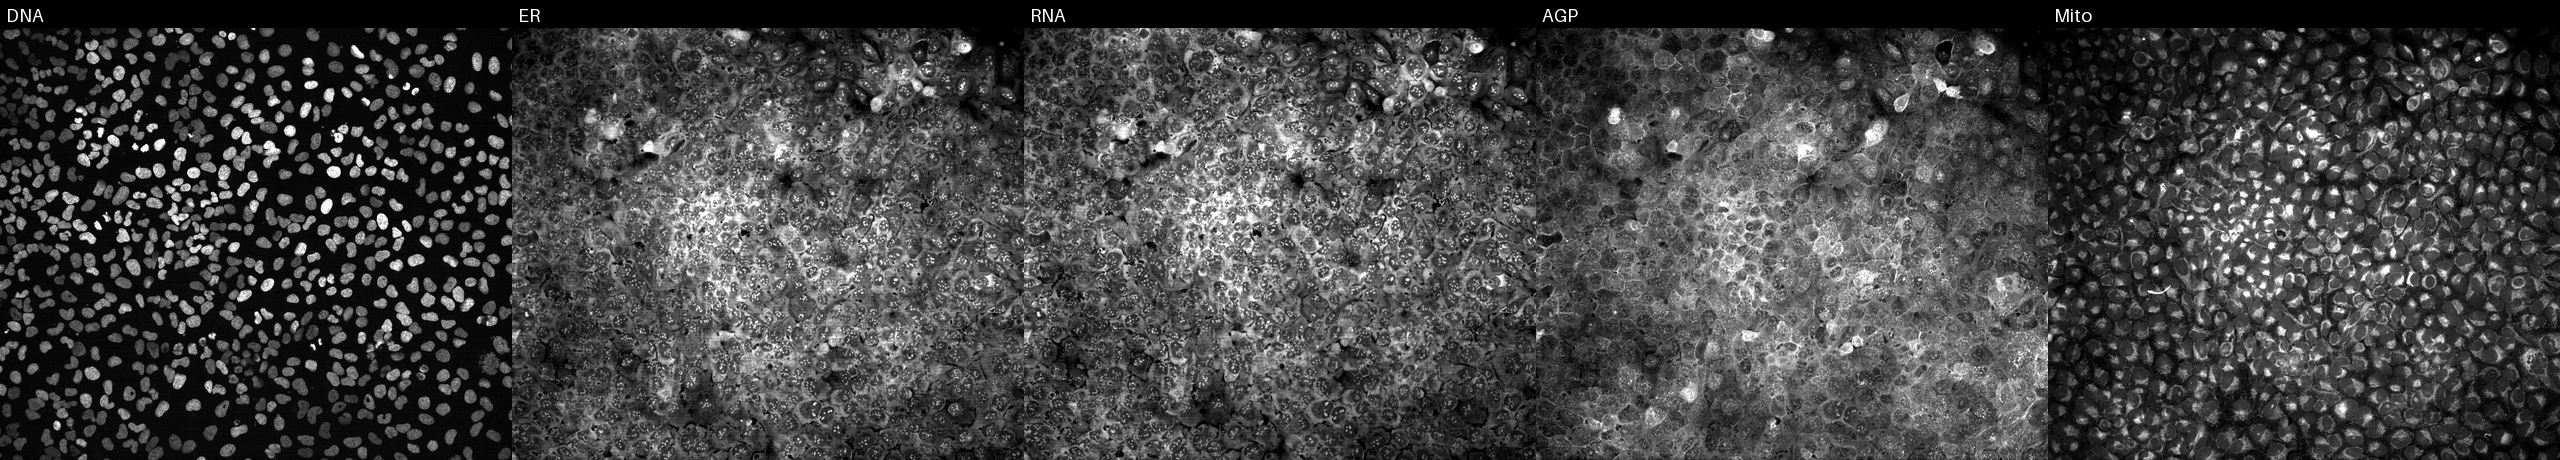
Panels show, left to right, DNA, ER, RNA, AGP, and Mito. U2OS osteosarcoma cells with FGF13 knocked out by CRISPR. Cell Painting assay, JUMP-CP dataset.